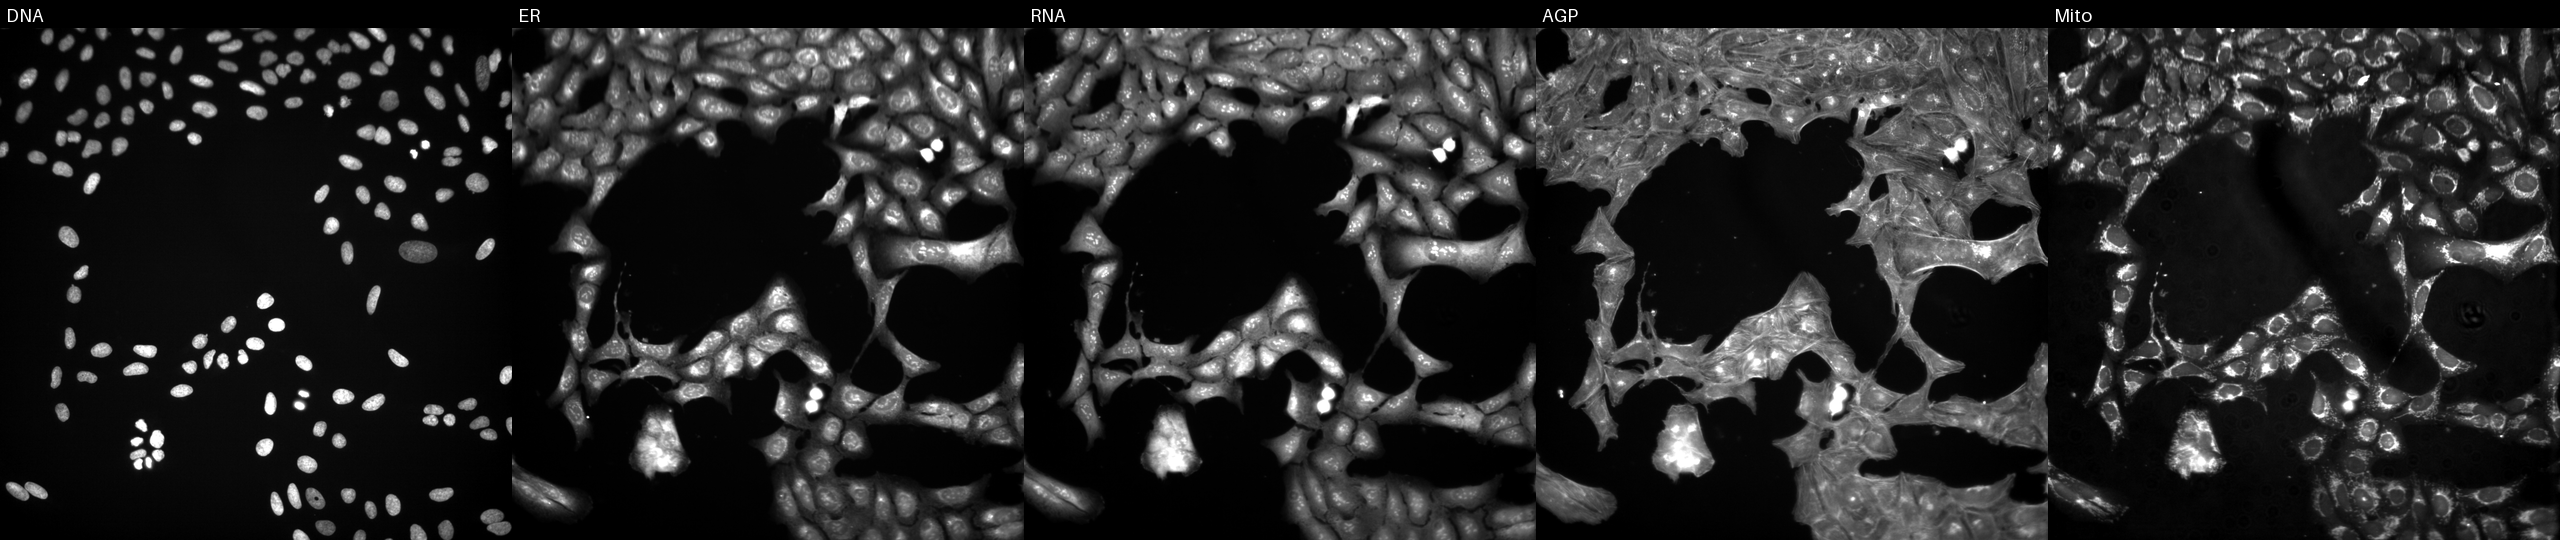
From left to right: DNA (nuclei); ER (endoplasmic reticulum); RNA (nucleoli and cytoplasmic RNA); AGP (actin cytoskeleton, Golgi, and plasma membrane); Mito (mitochondria). U2OS osteosarcoma cells exposed to the positive-control compound quinidine (JUMP id JCP2022_050797). Cell Painting assay, JUMP-CP dataset.